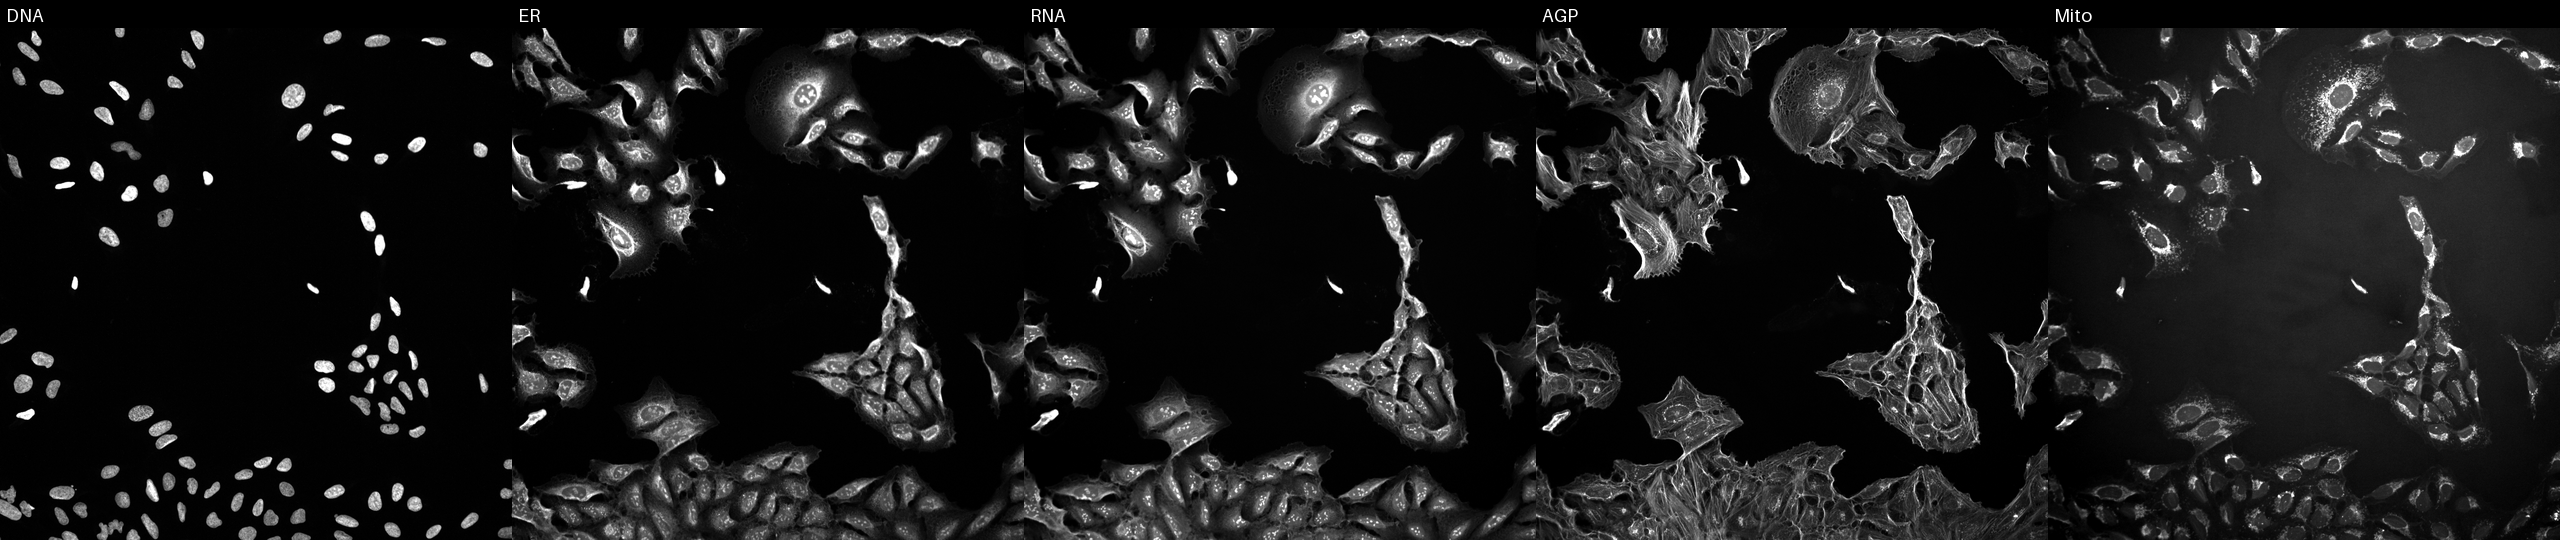
From left to right: DNA (nuclei); ER (endoplasmic reticulum); RNA (nucleoli and cytoplasmic RNA); AGP (actin cytoskeleton, Golgi, and plasma membrane); Mito (mitochondria). U2OS osteosarcoma cells treated with DMSO vehicle only (negative control). Cell Painting assay, JUMP-CP dataset. Source 10, plate Dest210727-153003, well I10.